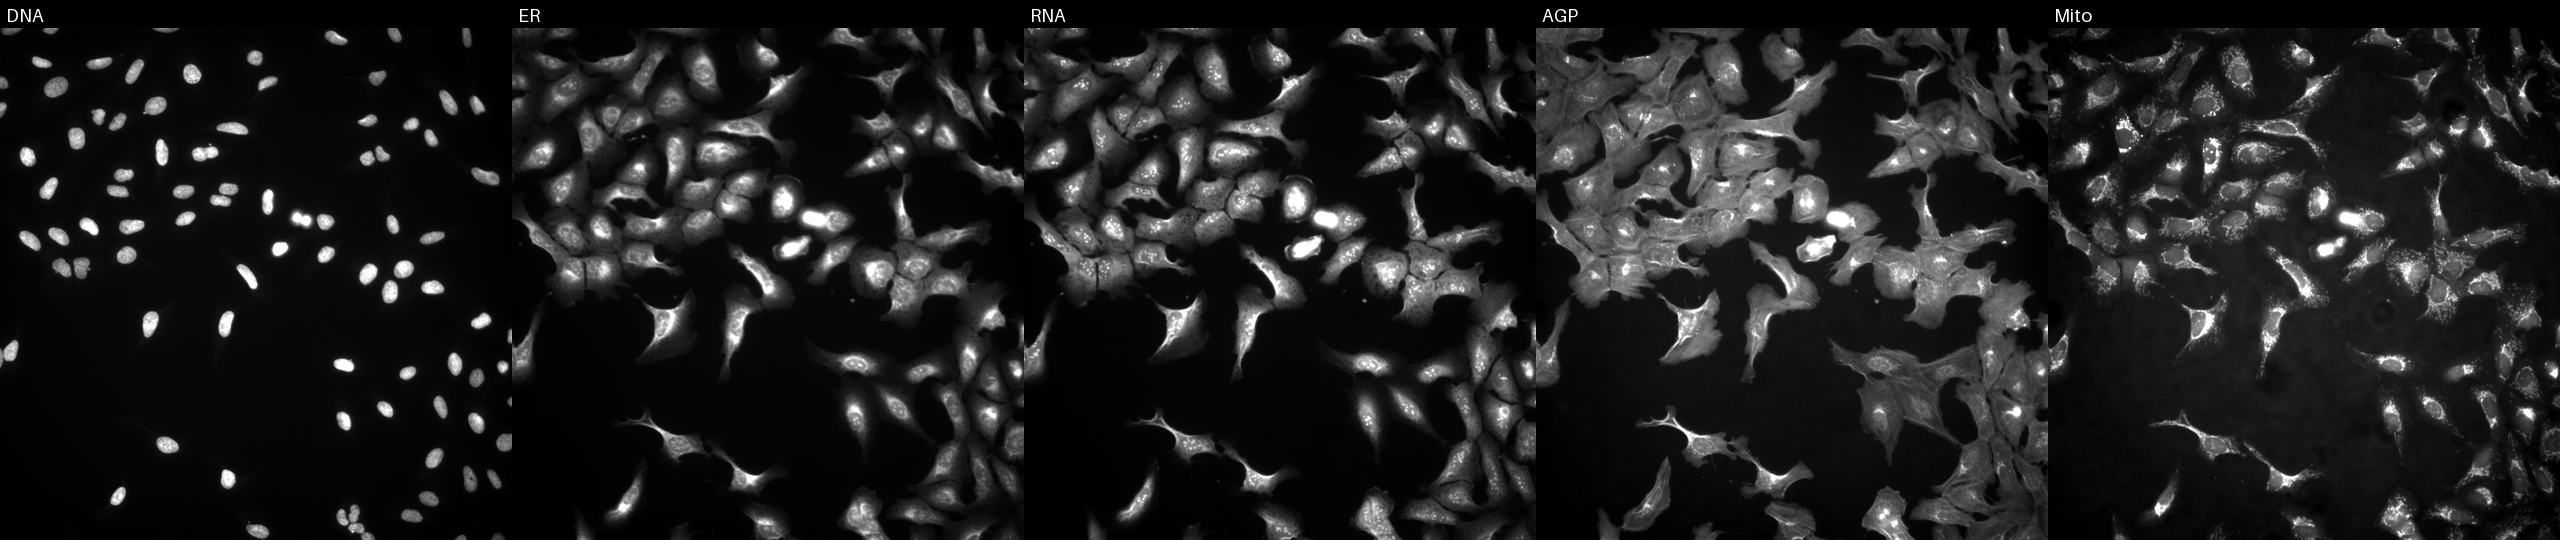
This image strip shows the five Cell Painting channels for a single field of U2OS cells overexpressing LSM3 via ORF transduction (JUMP id JCP2022_907553). Channels (left→right): DNA (nuclei); ER (endoplasmic reticulum); RNA (nucleoli and cytoplasmic RNA); AGP (actin cytoskeleton, Golgi, and plasma membrane); Mito (mitochondria). Source 4, plate BR00123509, well B20.